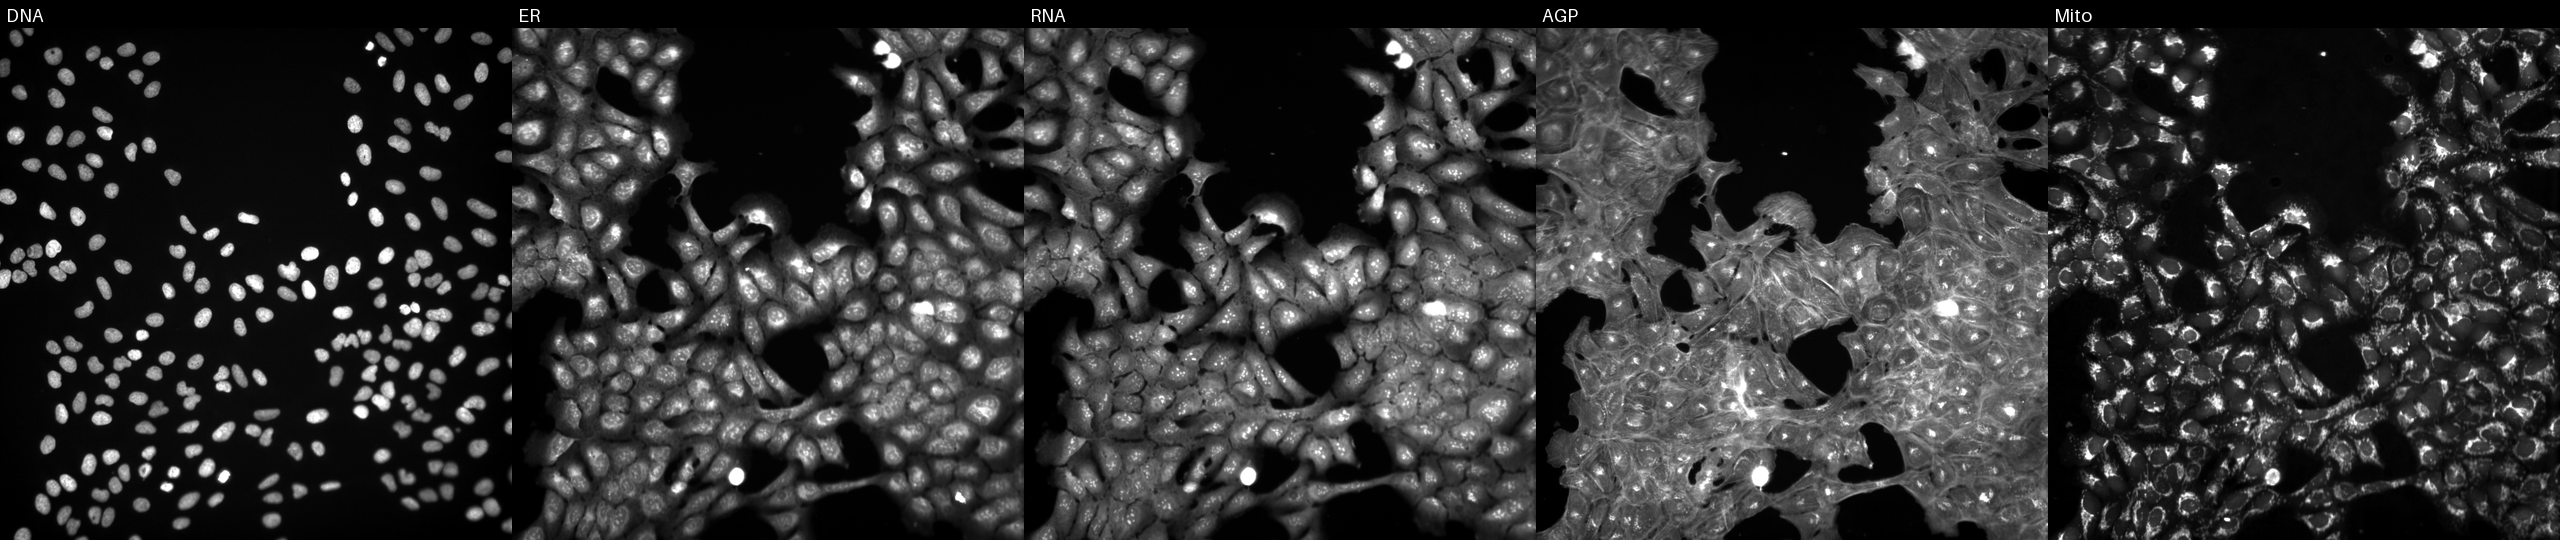
U2OS cells, Cell Painting assay, perturbed with a small-molecule compound. Channels (left→right): Hoechst 33342, concanavalin A, SYTO 14, phalloidin and WGA, MitoTracker. Each panel is percentile-stretched 16-bit fluorescence.